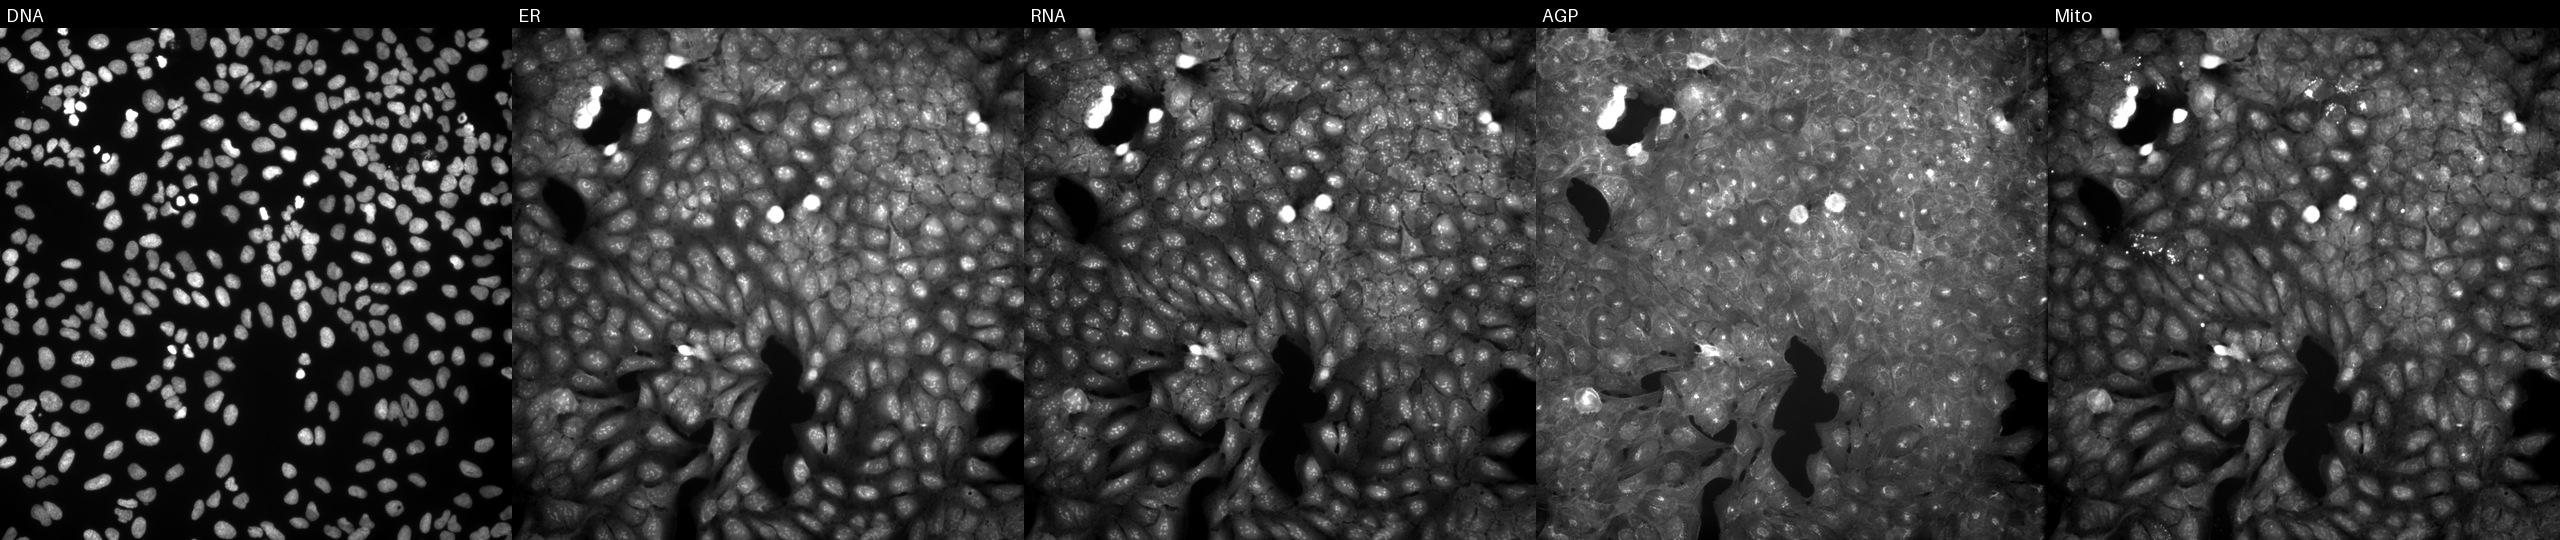
This image strip shows the five Cell Painting channels for a single field of U2OS cells treated with a small-molecule compound (InChIKey YALAFJCQBRIWRE-UHFFFAOYSA-N) (JUMP id JCP2022_107225). From left to right: DNA, ER, RNA, AGP, and Mito. Source 9, plate GR00003381, well L29.